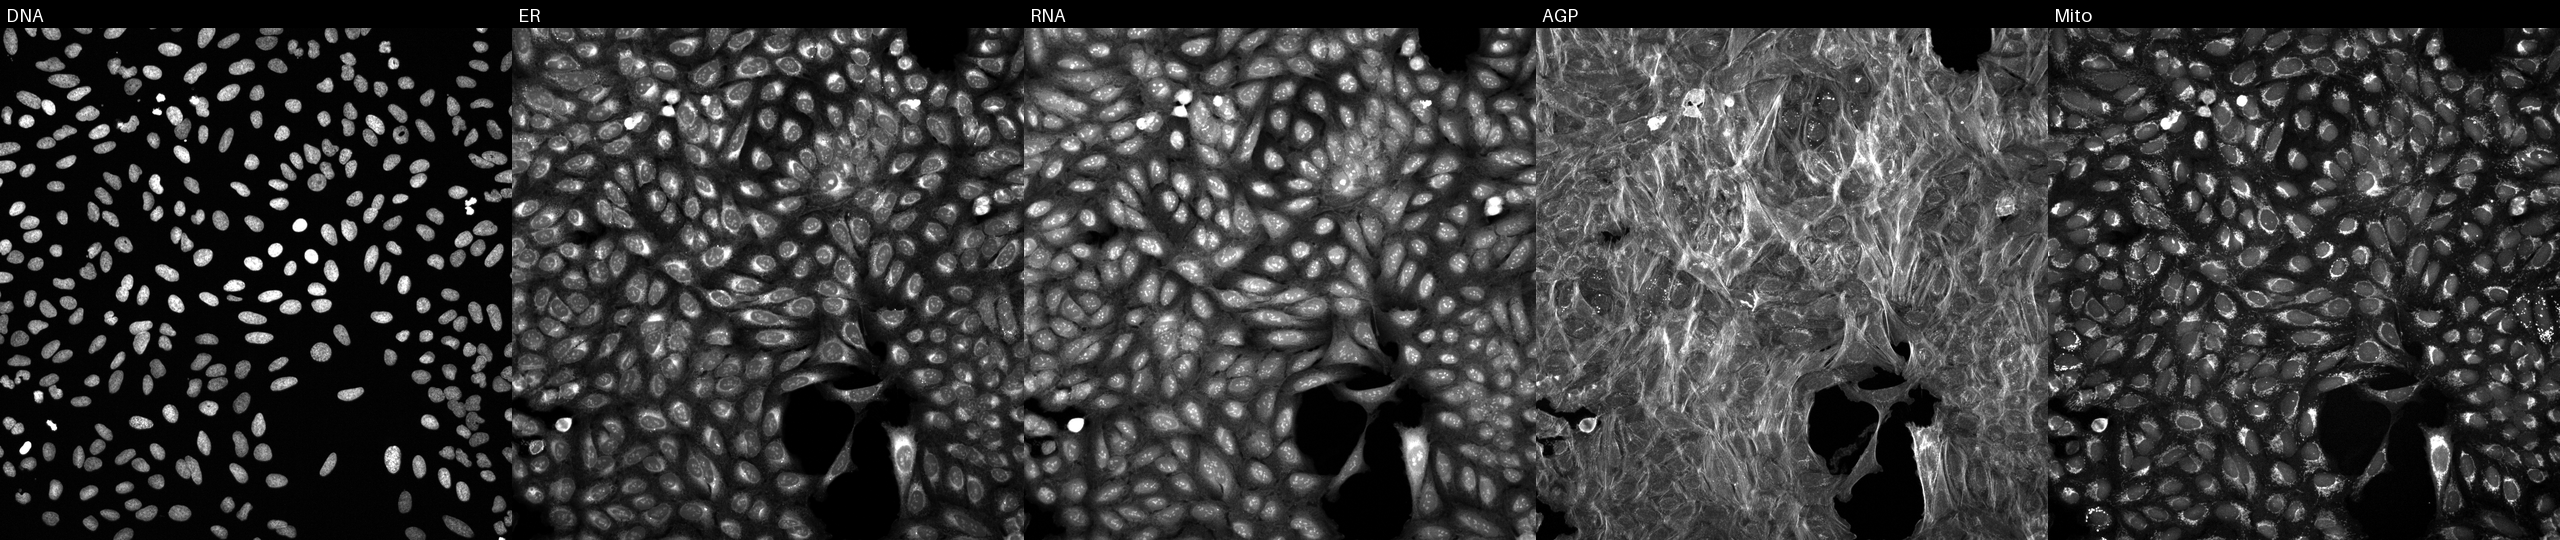
JUMP Cell Painting — TARGET2 plate. U2OS cells perturbed with a small-molecule compound (InChIKey UMUPQWIGCOZEOY-UHFFFAOYSA-N). Panels show, left to right, DNA, ER, RNA, AGP, and Mito.